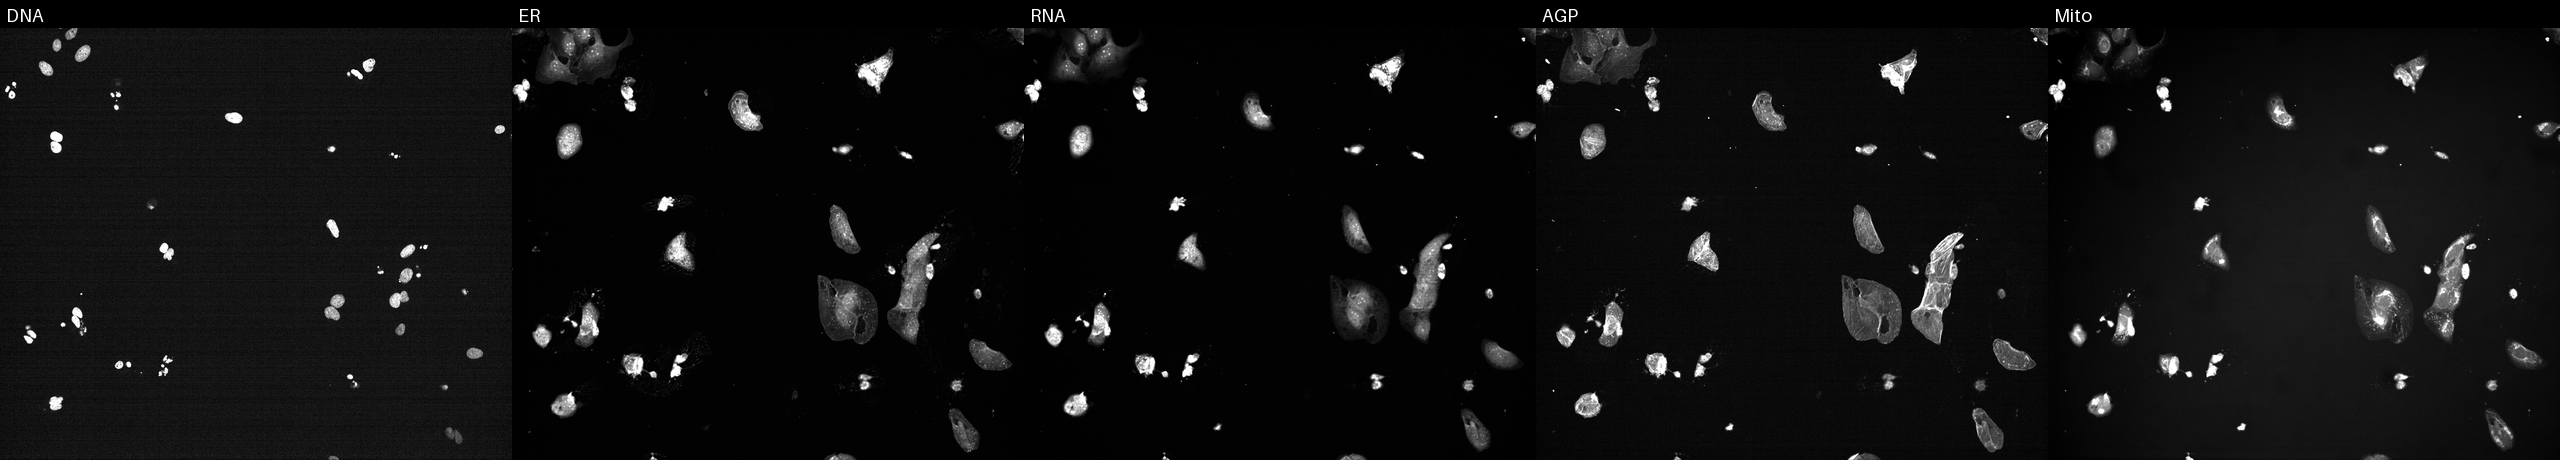
This image strip shows the five Cell Painting channels for a single field of U2OS cells treated with a small-molecule compound. Channels (left→right): Hoechst 33342, concanavalin A, SYTO 14, phalloidin and WGA, MitoTracker.